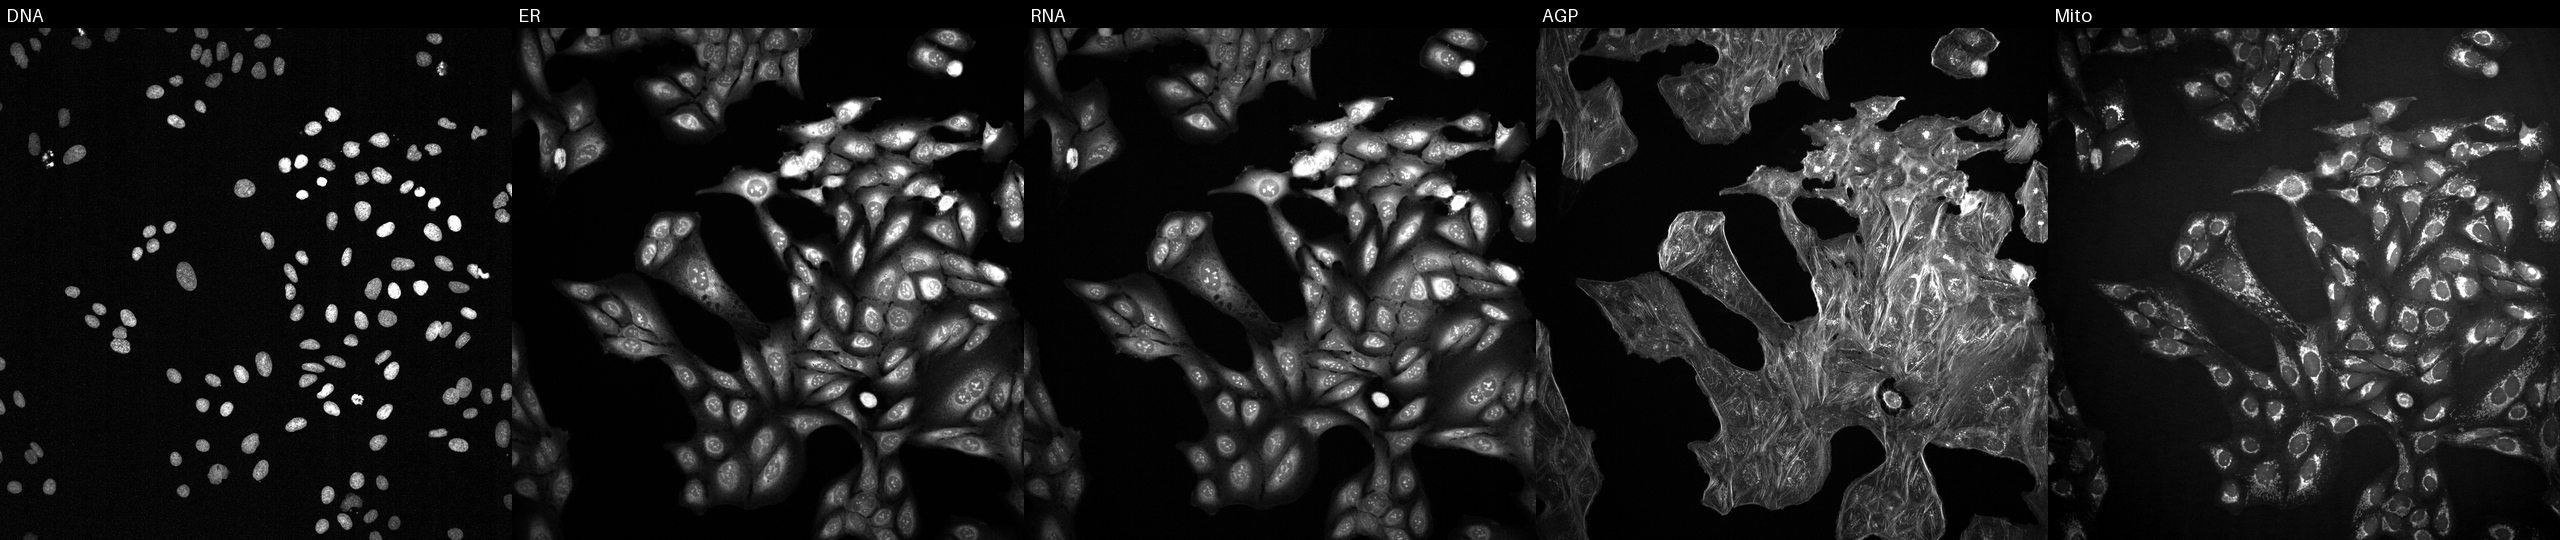
High-content fluorescence microscopy (Cell Painting). Cell line: U2OS. Perturbation: treated with a small-molecule compound (InChIKey MJVAVZPDRWSRRC-UHFFFAOYSA-N) (JUMP id JCP2022_054618). Panels show, left to right, DNA, ER, RNA, AGP, and Mito.